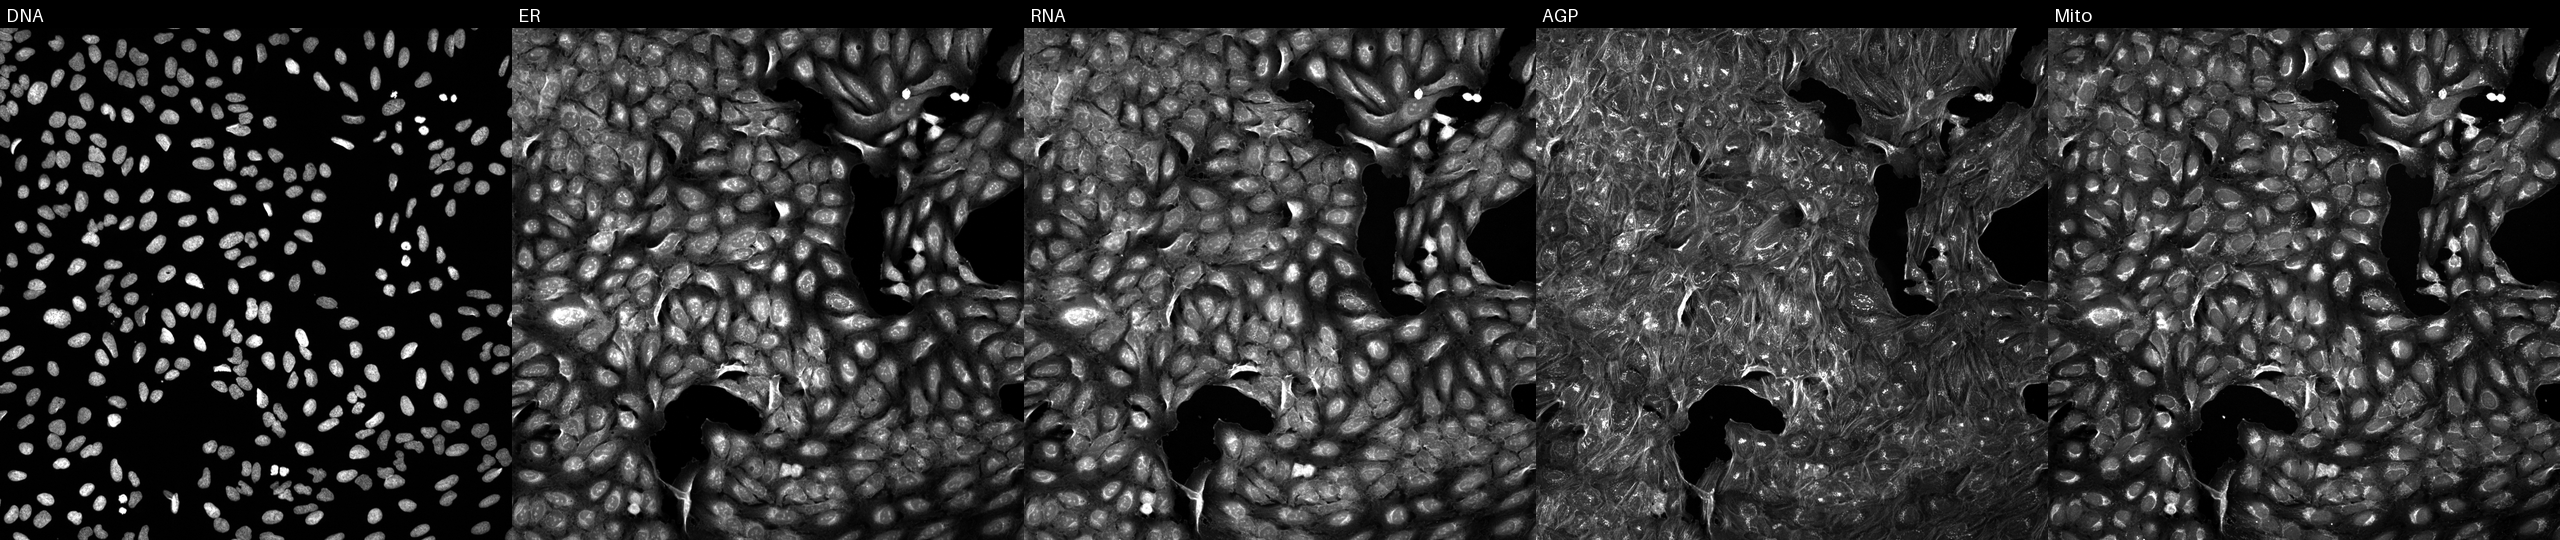
Five-channel Cell Painting image of U2OS cells exposed to a small-molecule compound (InChIKey VUVIJWBZNFAVNG-UHFFFAOYSA-N) (JUMP id JCP2022_096442). From left to right: DNA (nuclei); ER (endoplasmic reticulum); RNA (nucleoli and cytoplasmic RNA); AGP (actin cytoskeleton, Golgi, and plasma membrane); Mito (mitochondria). Source 5, plate APTJUM105, well L12.